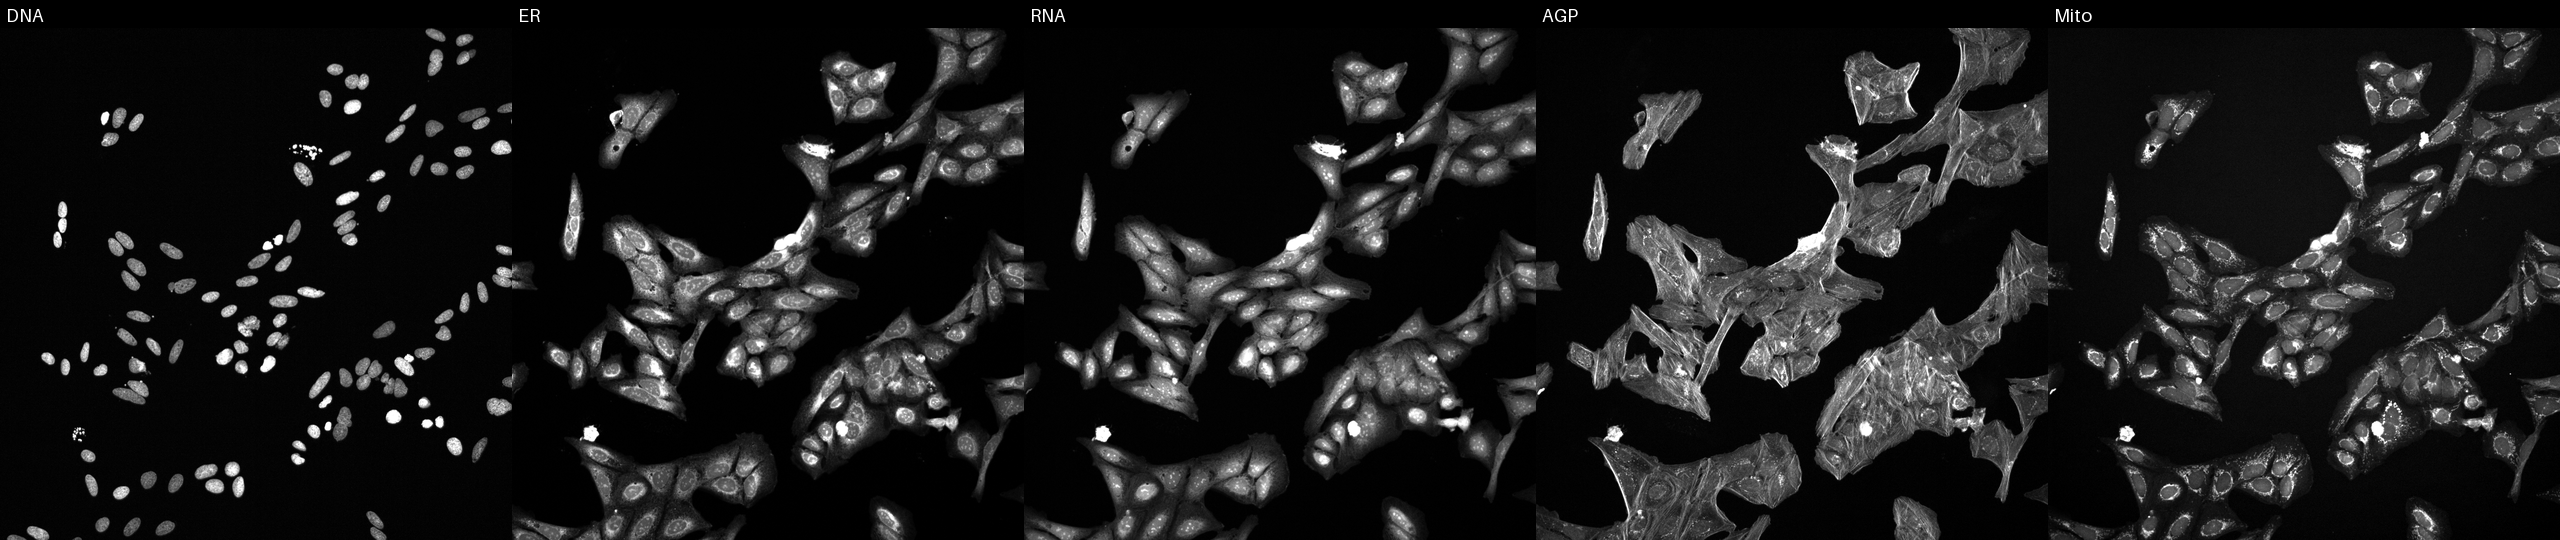
JUMP Cell Painting — TARGET2 plate. U2OS cells treated with a small-molecule compound (InChIKey KXBDTLQSDKGAEB-UHFFFAOYSA-N) (JUMP id JCP2022_047545). Channels (left→right): Hoechst 33342, concanavalin A, SYTO 14, phalloidin and WGA, MitoTracker.